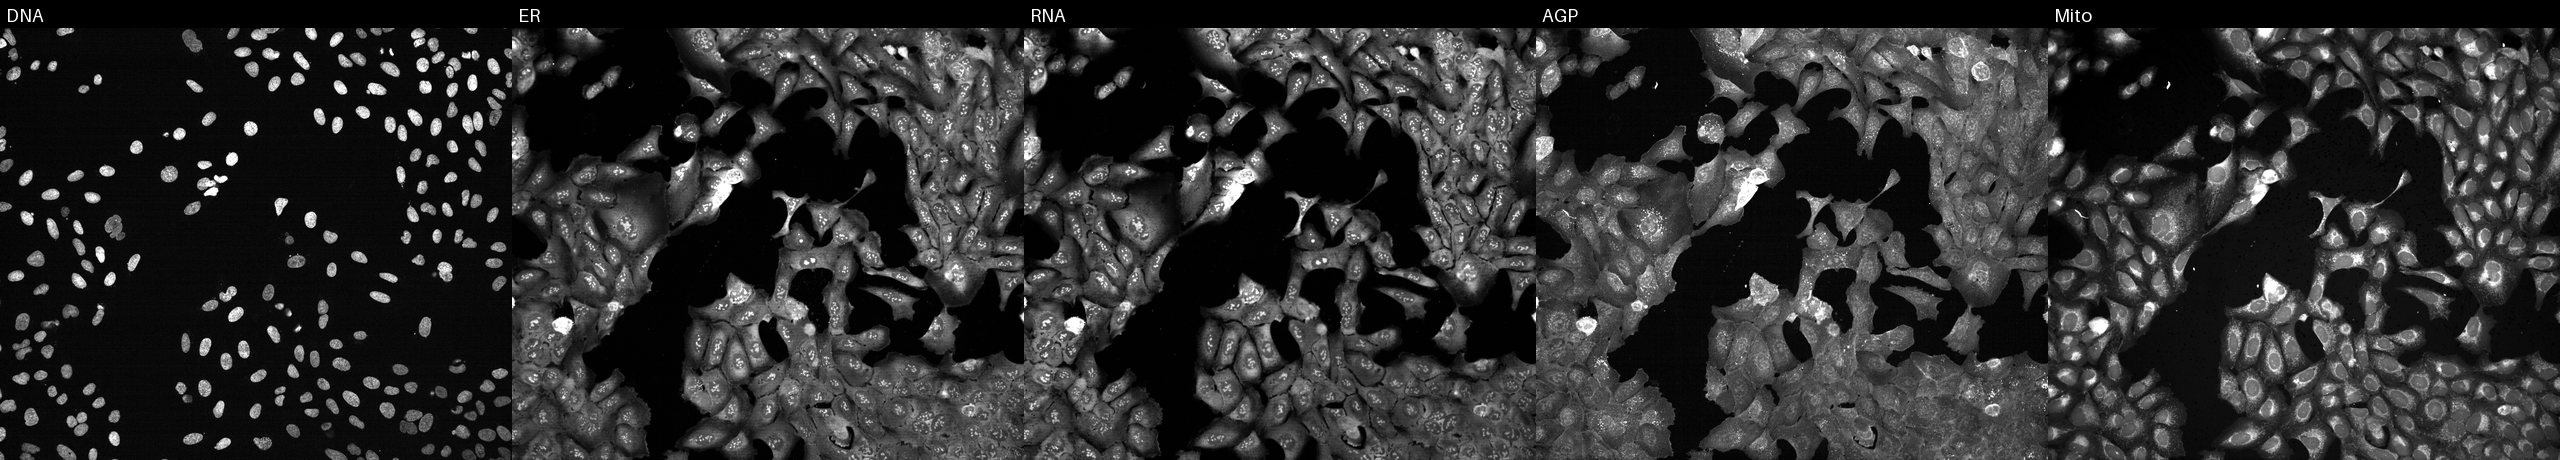
The five panels, left to right, show DNA, ER, RNA, AGP, and Mito. U2OS osteosarcoma cells with POLR3G knocked out by CRISPR (JUMP id JCP2022_805358). Cell Painting assay, JUMP-CP dataset.